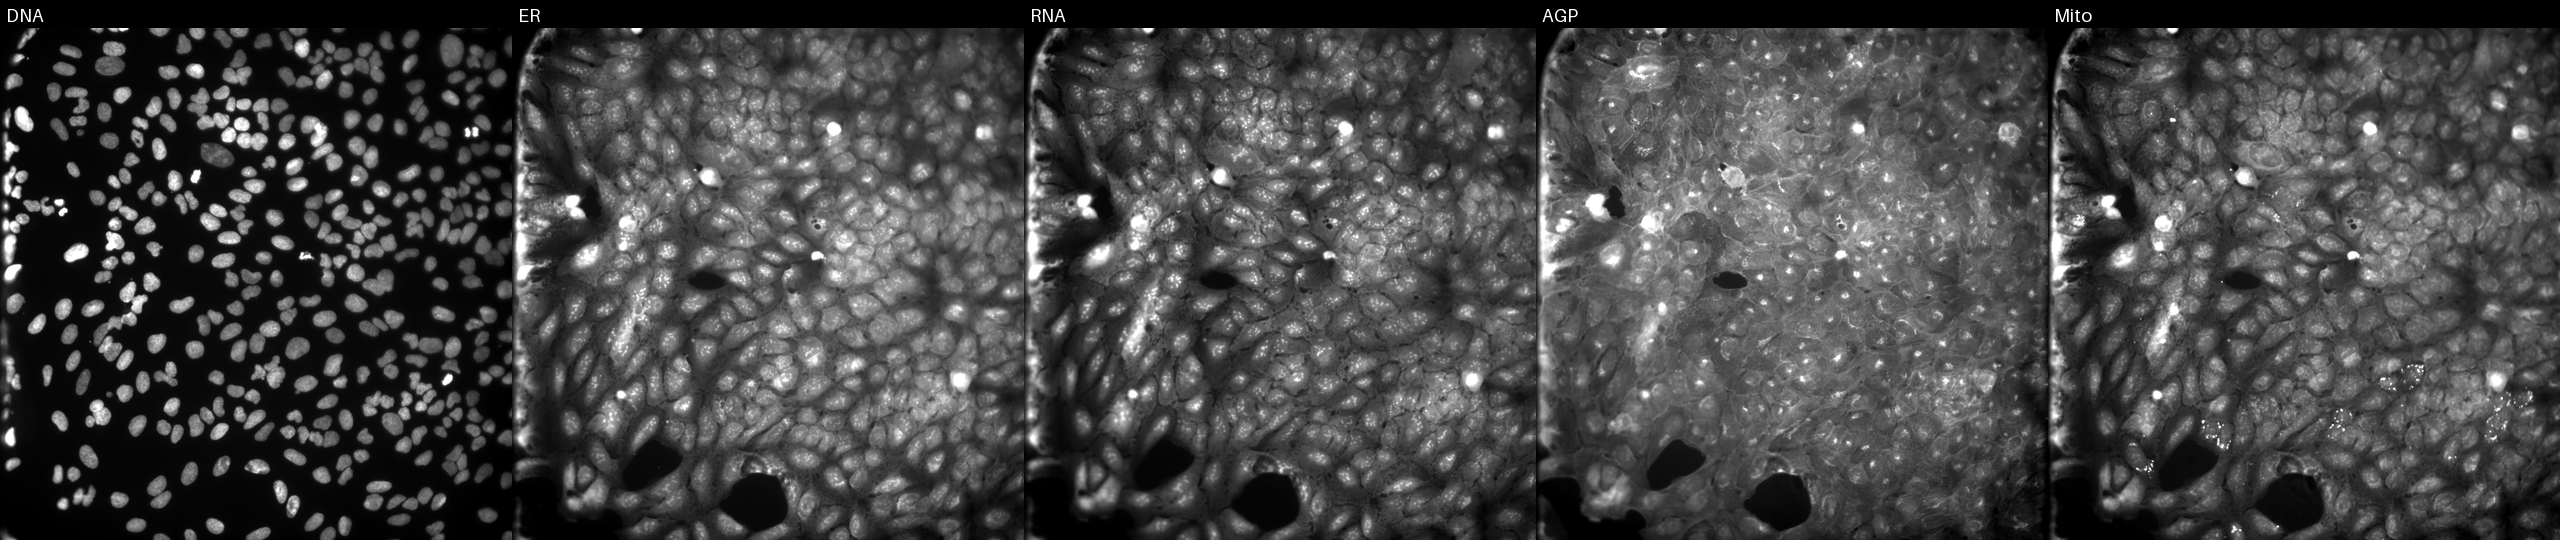
Five-channel Cell Painting image of U2OS cells perturbed with a small-molecule compound (InChIKey KWKWMNALQRRFJP-UHFFFAOYSA-N) (JUMP id JCP2022_047442). From left to right: DNA (nuclei); ER (endoplasmic reticulum); RNA (nucleoli and cytoplasmic RNA); AGP (actin cytoskeleton, Golgi, and plasma membrane); Mito (mitochondria).